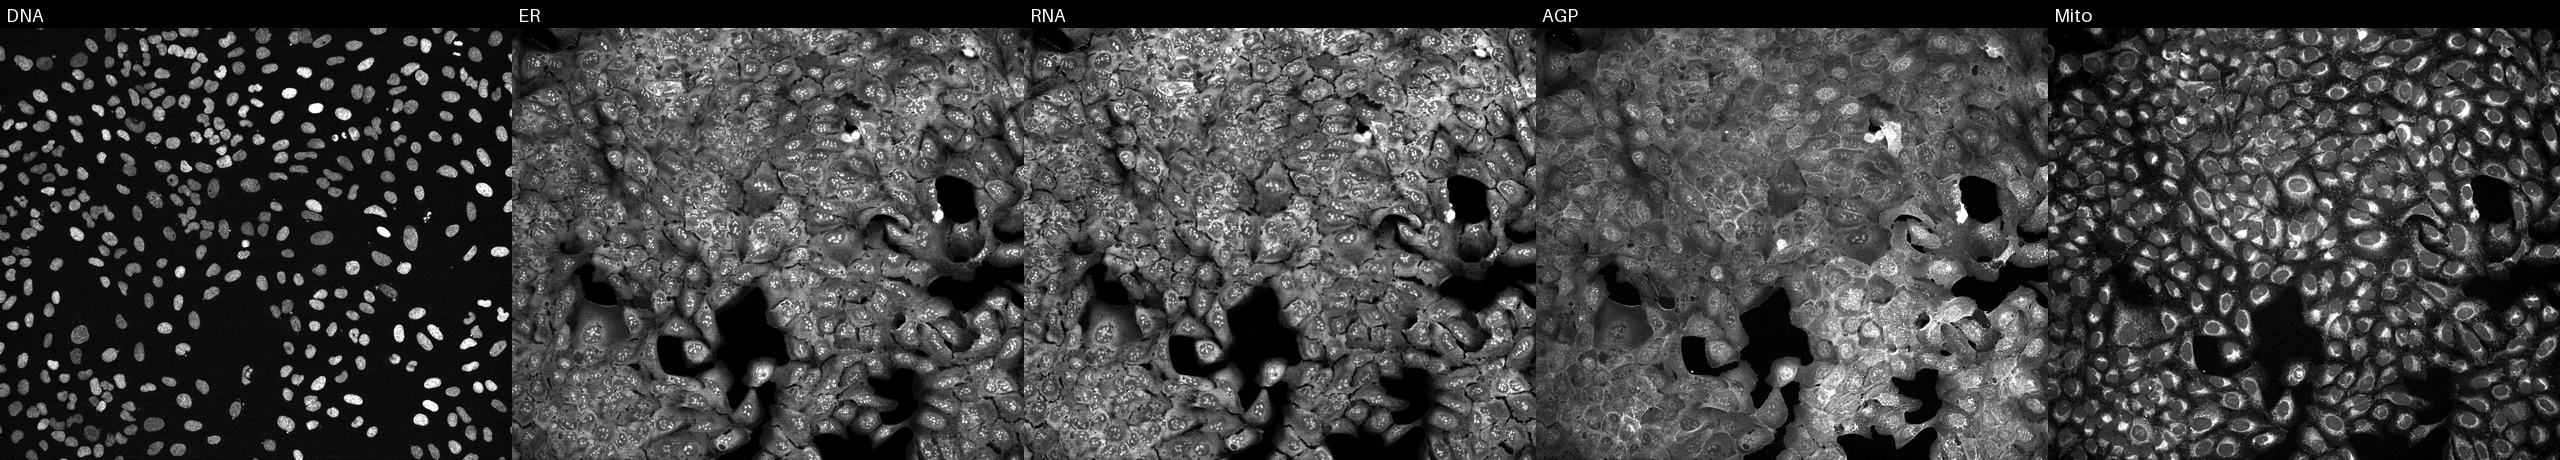
This image strip shows the five Cell Painting channels for a single field of U2OS cells with KPNA3 knocked out by CRISPR. Channels (left→right): Hoechst 33342, concanavalin A, SYTO 14, phalloidin and WGA, MitoTracker. Source 13, plate CP-CC9-R4-04, well B08.